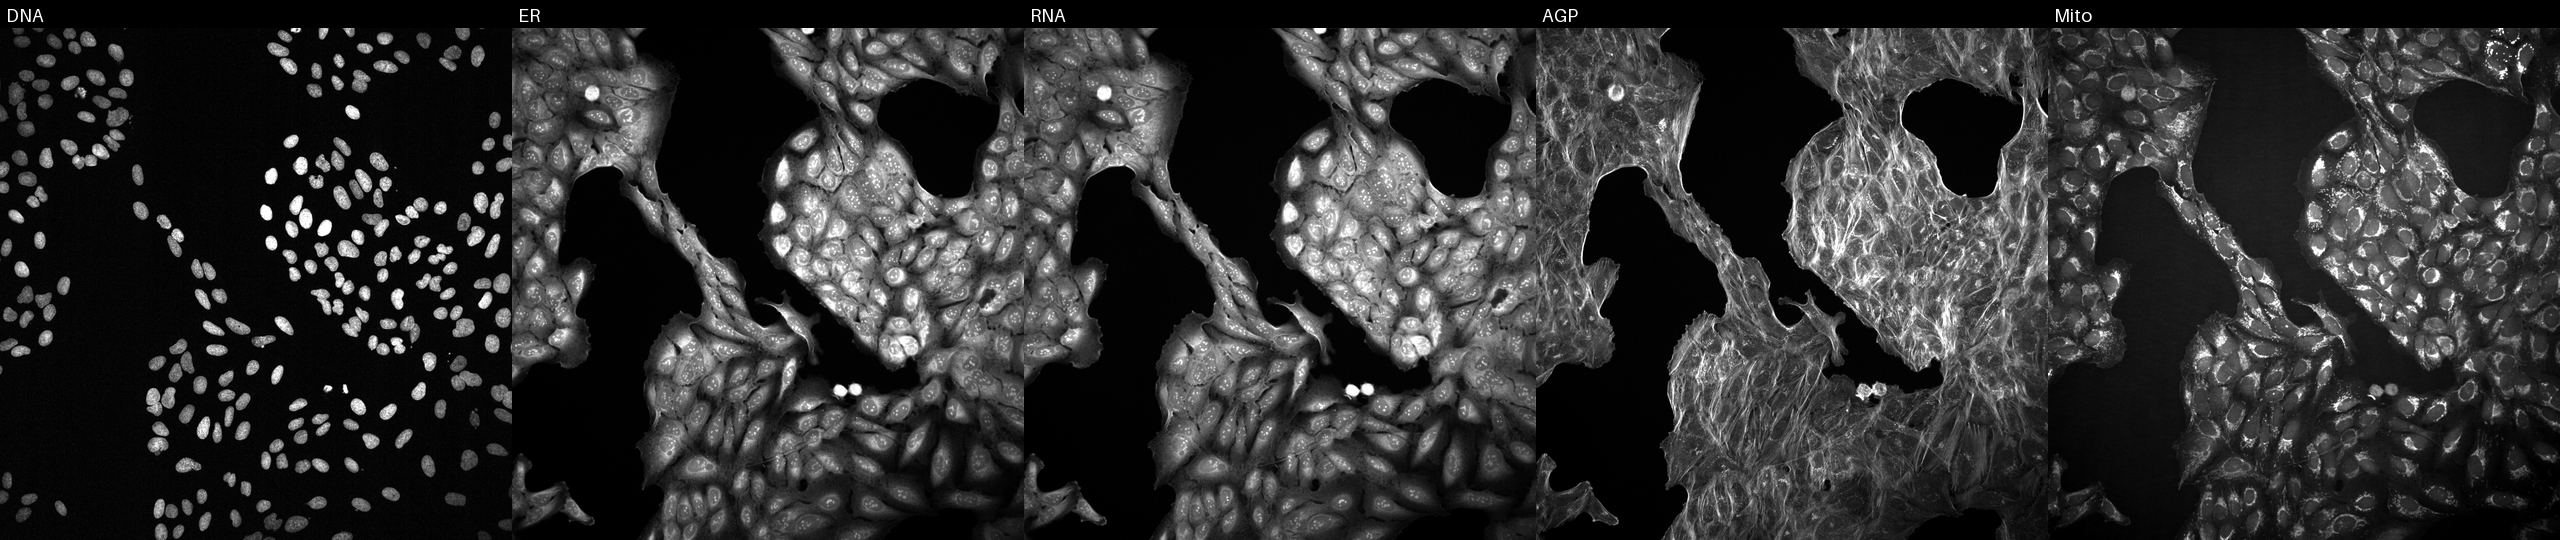
U2OS cells, Cell Painting assay, treated with DMSO vehicle only (negative control). Panels show, left to right, Hoechst 33342, concanavalin A, SYTO 14, phalloidin and WGA, MitoTracker. Each panel is percentile-stretched 16-bit fluorescence.